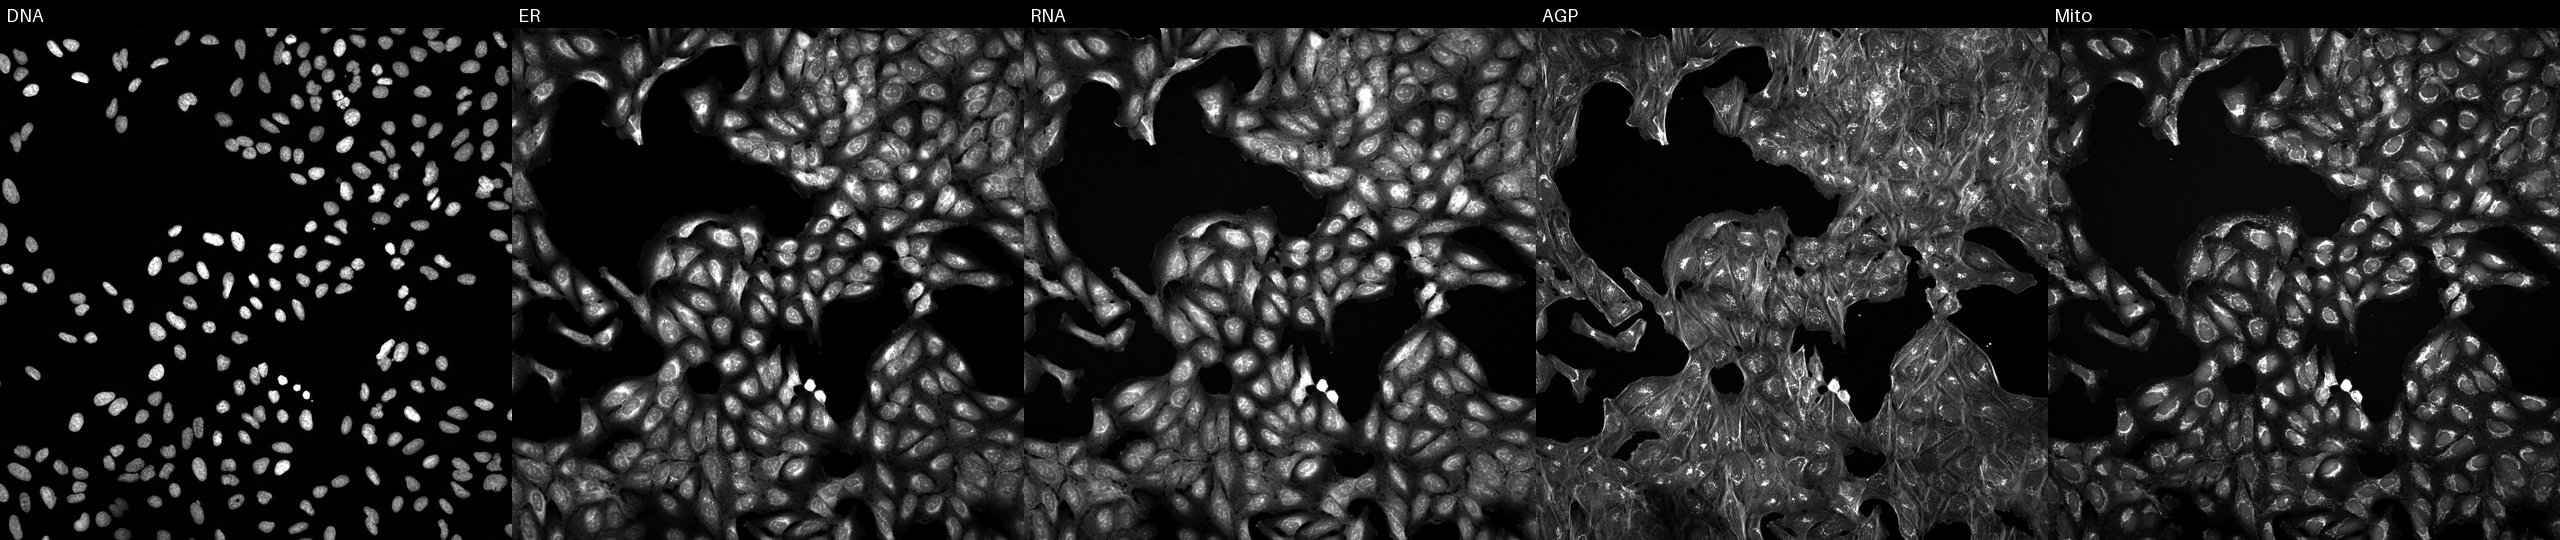
U2OS cells, Cell Painting assay, treated with a small-molecule compound (InChIKey NUKYPUAOHBNCPY-UHFFFAOYSA-N) (JUMP id JCP2022_061437). Panels show, left to right, DNA (nuclei); ER (endoplasmic reticulum); RNA (nucleoli and cytoplasmic RNA); AGP (actin cytoskeleton, Golgi, and plasma membrane); Mito (mitochondria). Each panel is percentile-stretched 16-bit fluorescence.